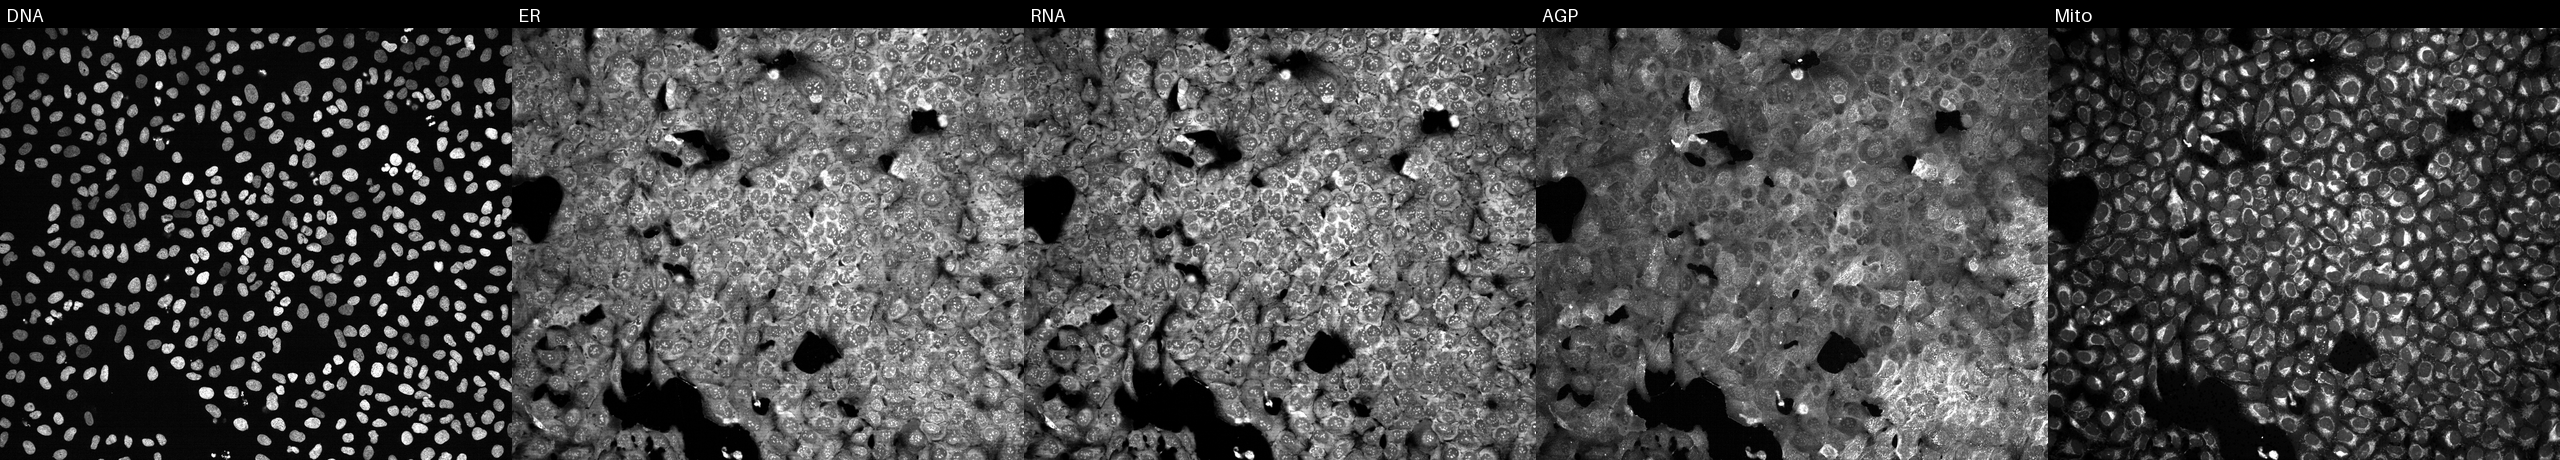
This image strip shows the five Cell Painting channels for a single field of U2OS cells exposed to the positive-control compound NVS-PAK1-1 (JUMP id JCP2022_064022). From left to right: DNA, ER, RNA, AGP, and Mito.